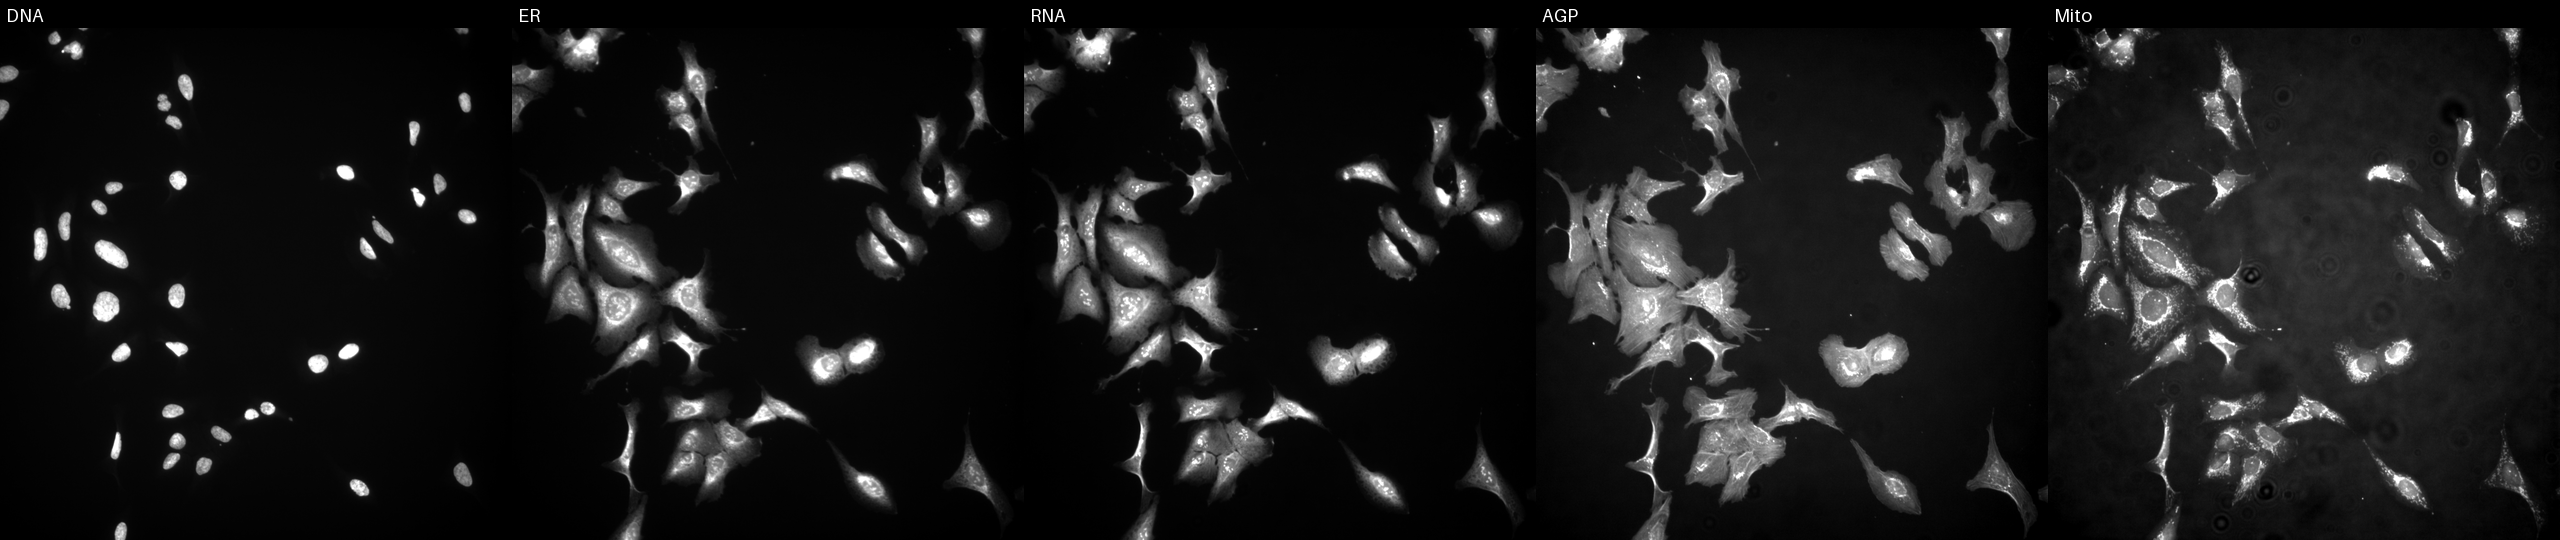
This image strip shows the five Cell Painting channels for a single field of U2OS cells overexpressing NMNAT3 via ORF transduction (JUMP id JCP2022_905162). Channels (left→right): Hoechst 33342, concanavalin A, SYTO 14, phalloidin and WGA, MitoTracker.